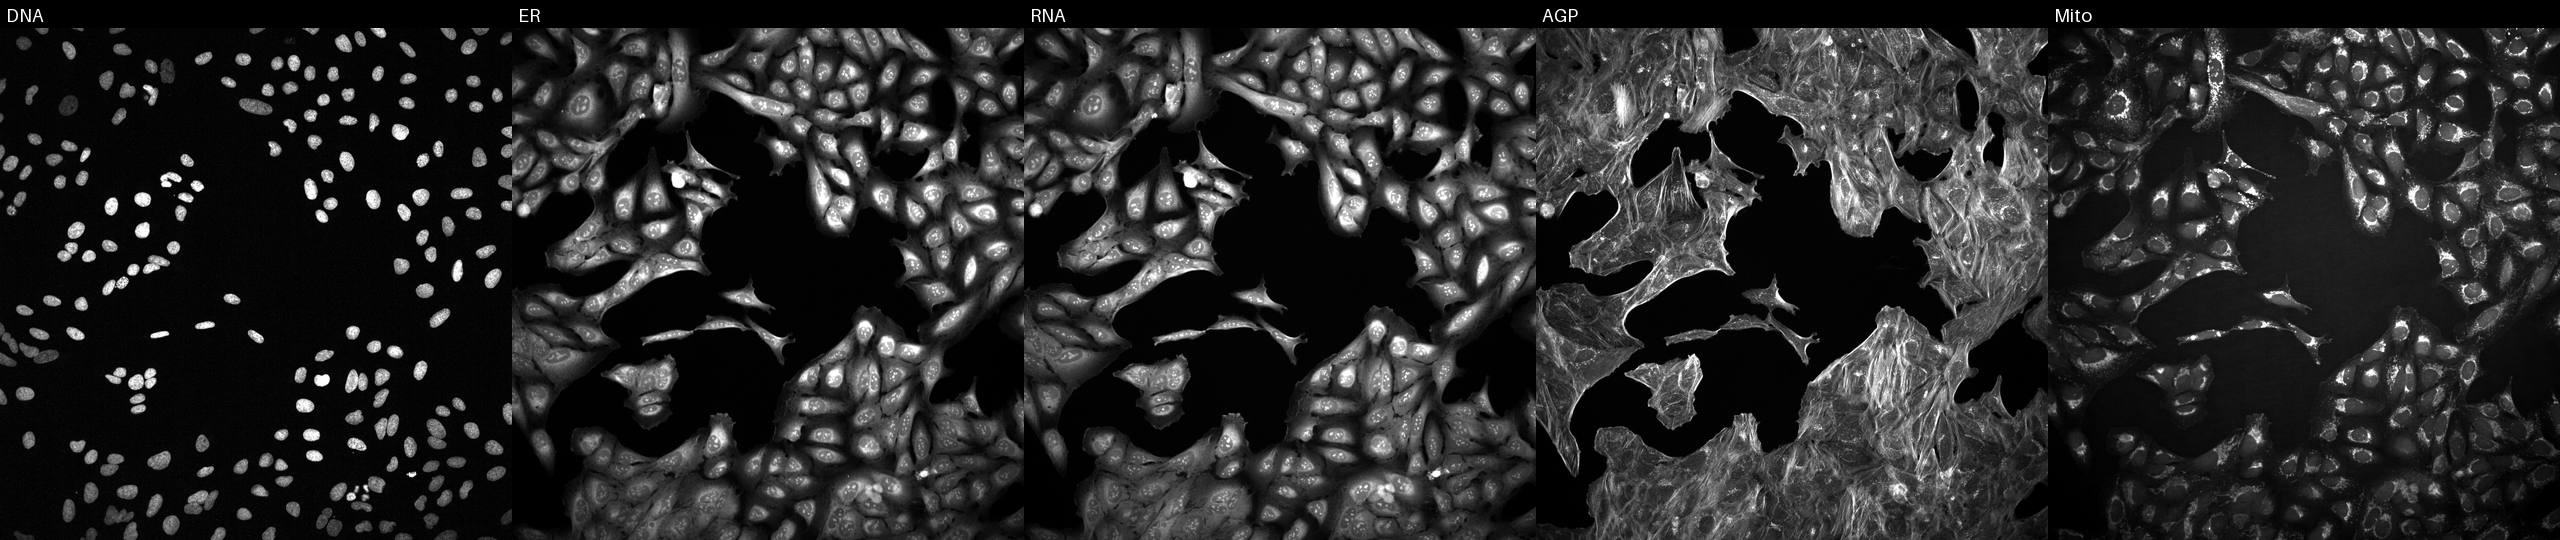
High-content fluorescence microscopy (Cell Painting). Cell line: U2OS. Perturbation: perturbed with a small-molecule compound (InChIKey XUEWEDVTTUFOCL-UHFFFAOYSA-N) (JUMP id JCP2022_106055). The five panels, left to right, show DNA (nuclei); ER (endoplasmic reticulum); RNA (nucleoli and cytoplasmic RNA); AGP (actin cytoskeleton, Golgi, and plasma membrane); Mito (mitochondria).